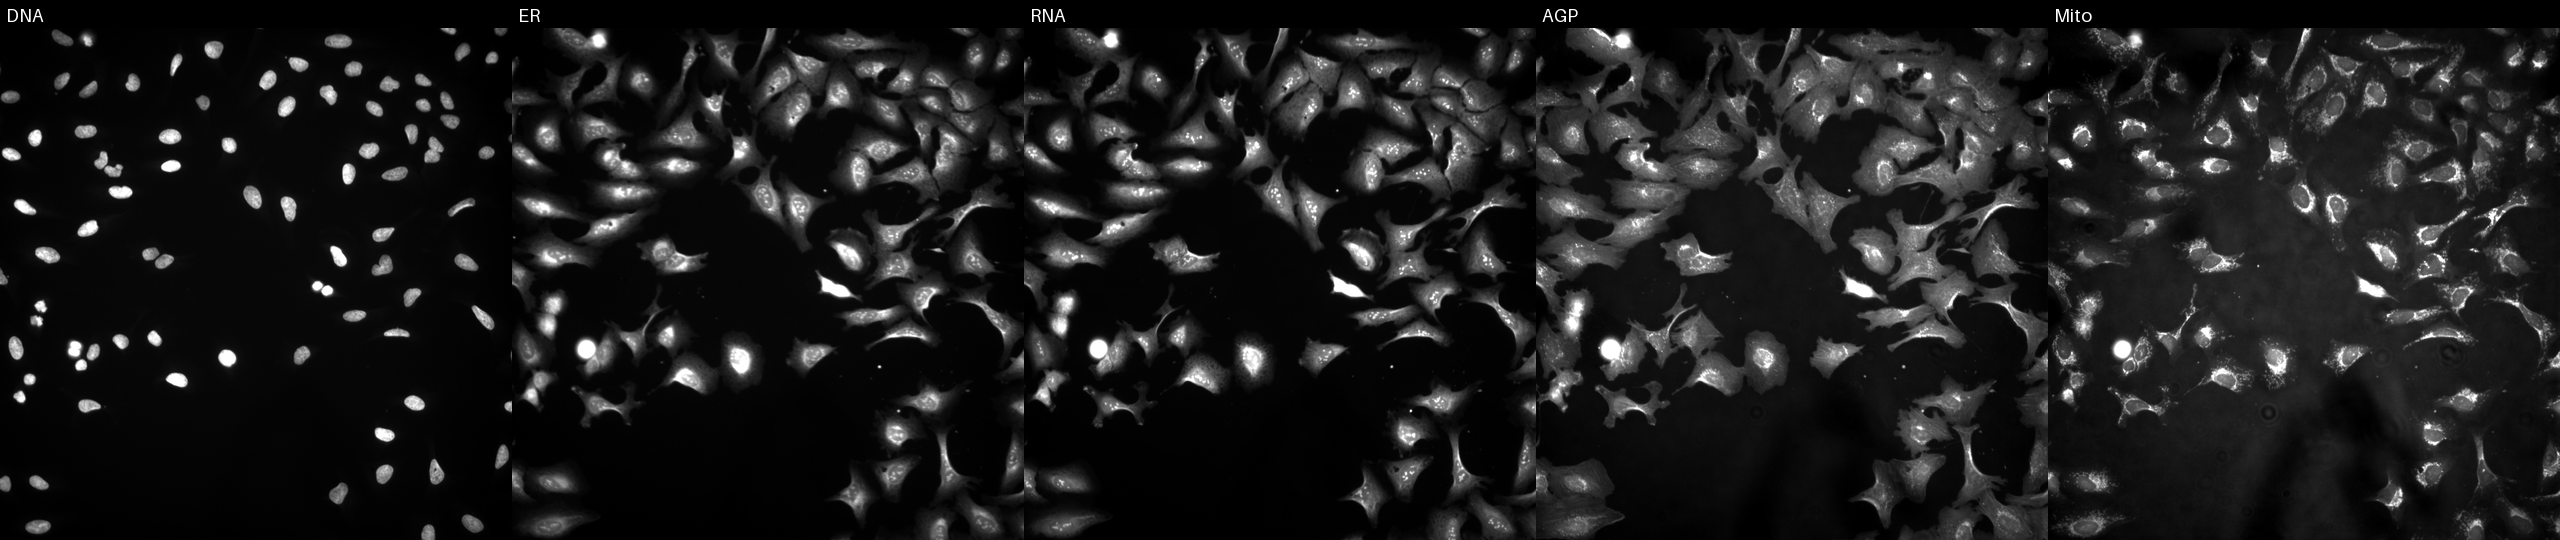
Five-channel Cell Painting image of U2OS cells transduced with an ORF construct for SRSF6. From left to right: Hoechst 33342, concanavalin A, SYTO 14, phalloidin and WGA, MitoTracker.